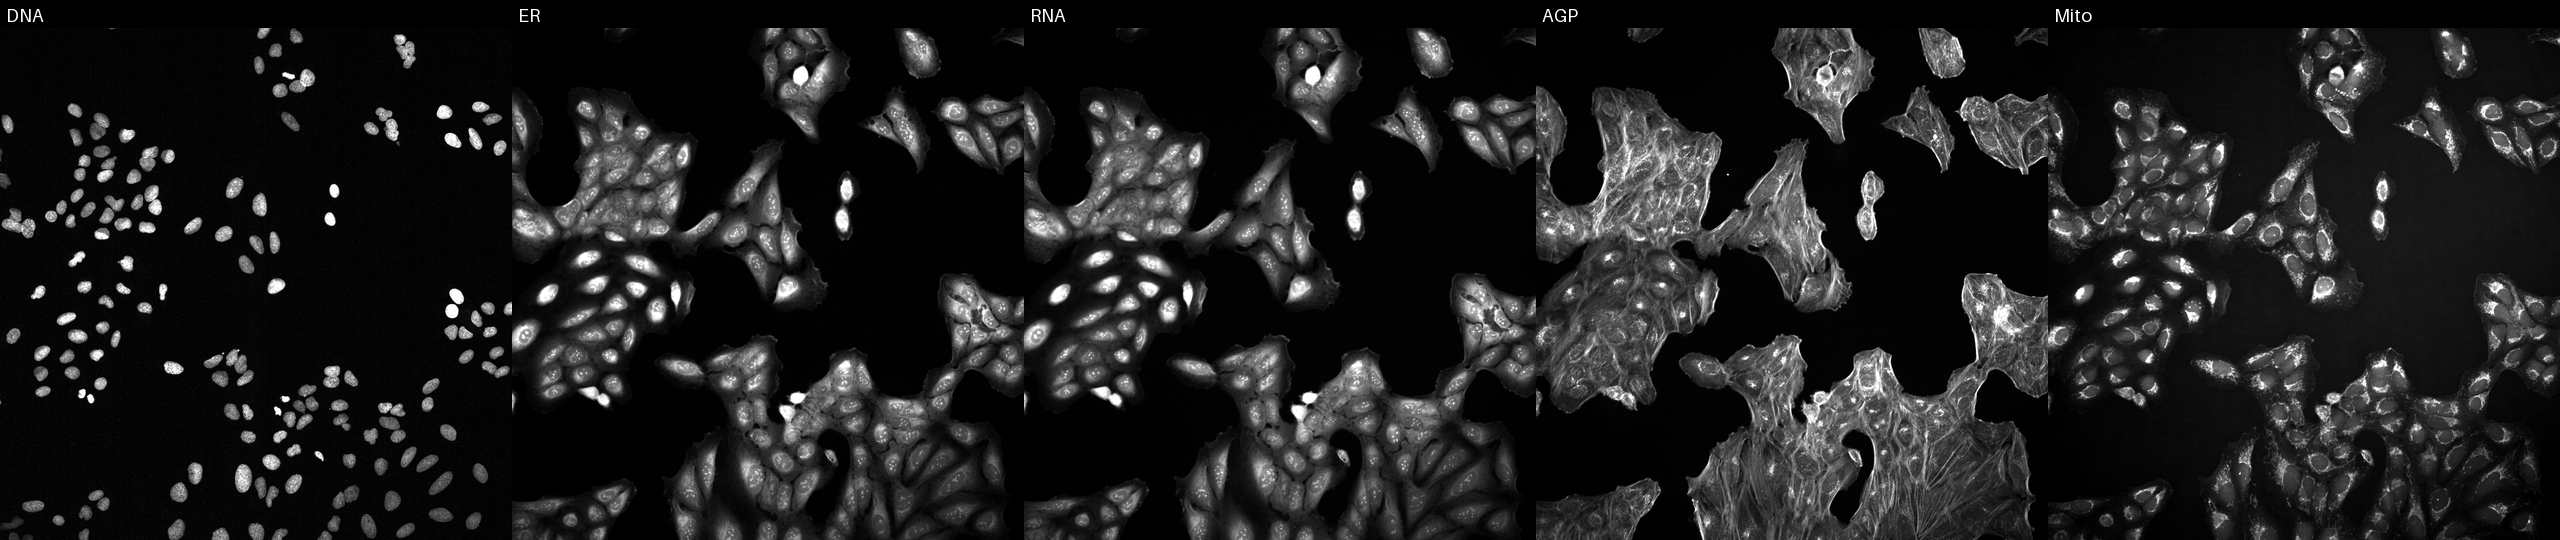
U2OS cells, Cell Painting assay, with an unidentified perturbation (not annotated in JUMP metadata). The five panels, left to right, show DNA (nuclei); ER (endoplasmic reticulum); RNA (nucleoli and cytoplasmic RNA); AGP (actin cytoskeleton, Golgi, and plasma membrane); Mito (mitochondria). Each panel is percentile-stretched 16-bit fluorescence.